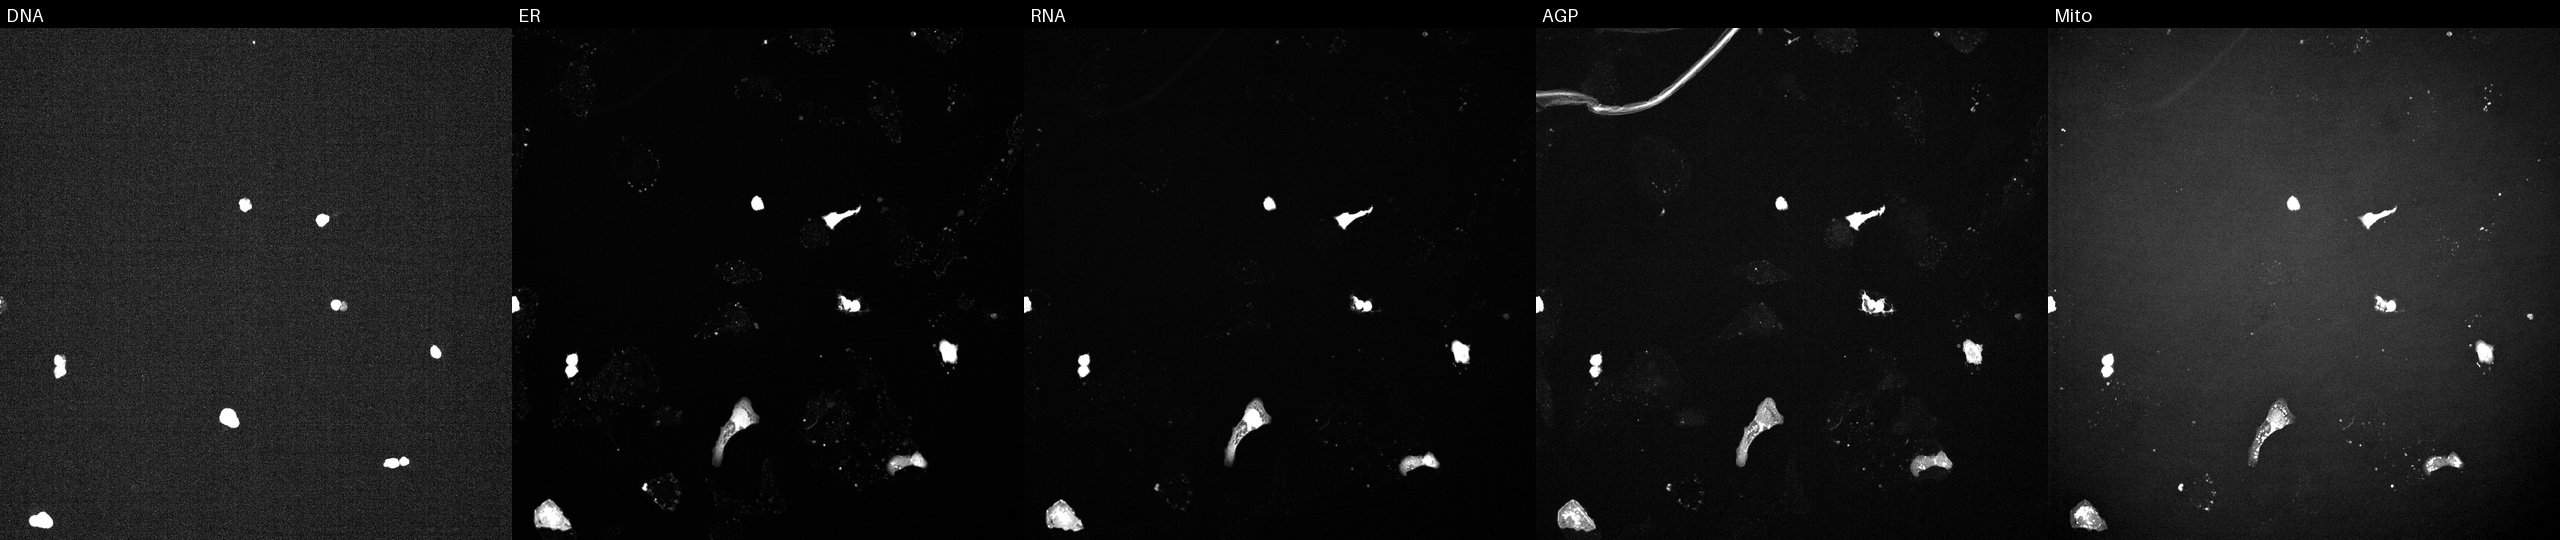
JUMP Cell Painting — TARGET2 plate. U2OS cells perturbed with a small-molecule compound (InChIKey PHXJVRSECIGDHY-UHFFFAOYSA-N) (JUMP id JCP2022_068713). Panels show, left to right, DNA, ER, RNA, AGP, and Mito. Source 6, plate 110000293081, well J08.